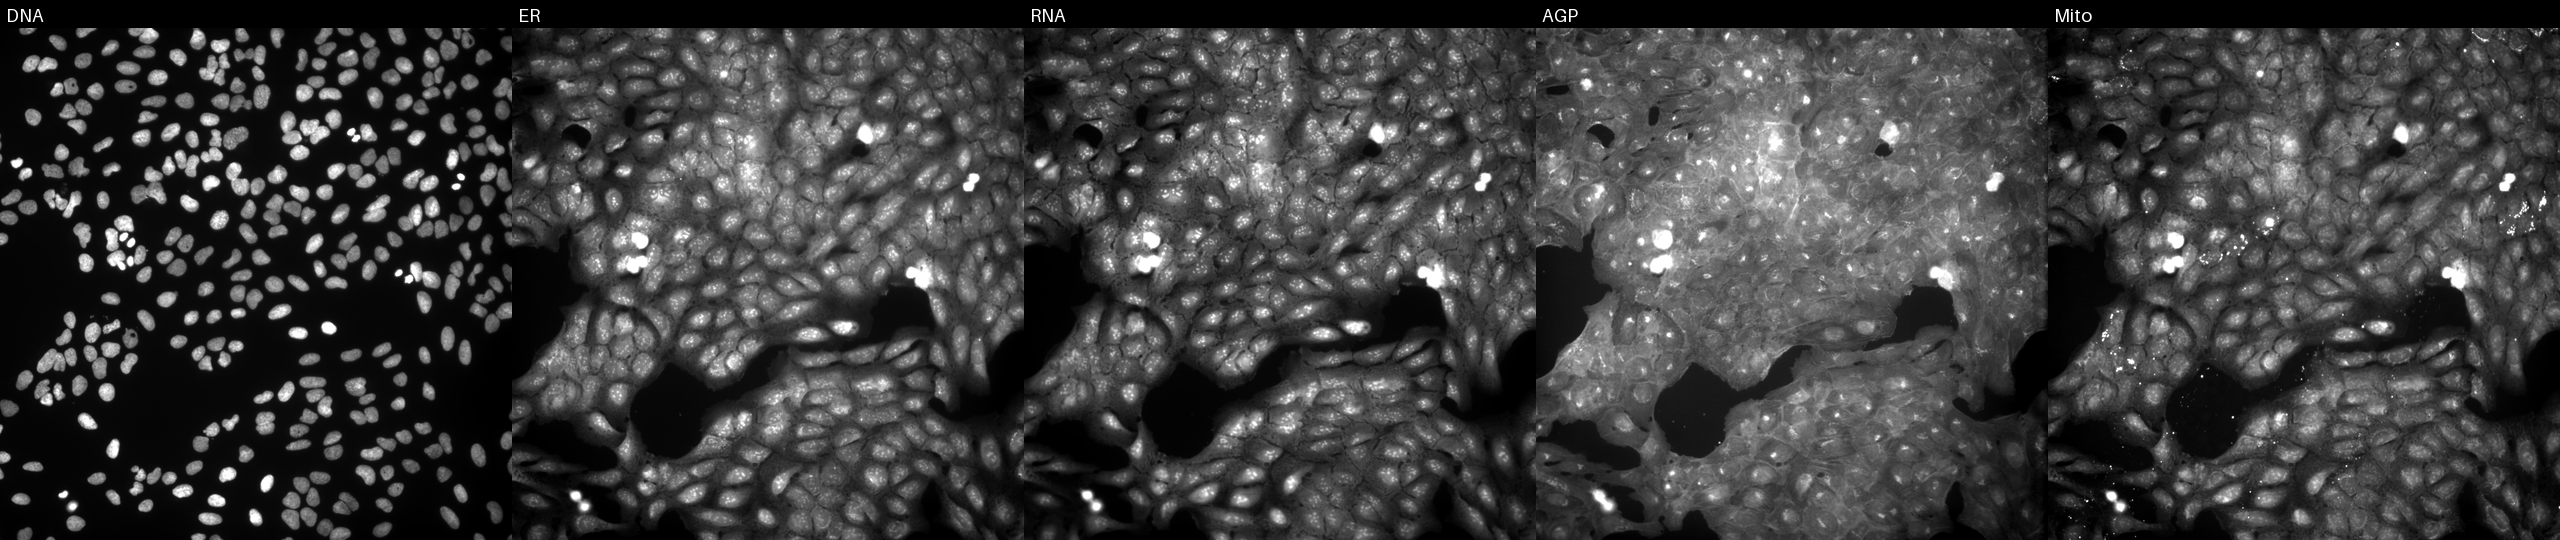
From left to right: DNA (nuclei); ER (endoplasmic reticulum); RNA (nucleoli and cytoplasmic RNA); AGP (actin cytoskeleton, Golgi, and plasma membrane); Mito (mitochondria). U2OS osteosarcoma cells treated with DMSO vehicle only (negative control) (JUMP id JCP2022_033924). Cell Painting assay, JUMP-CP dataset. Source 9, plate GR00003382, well R26.